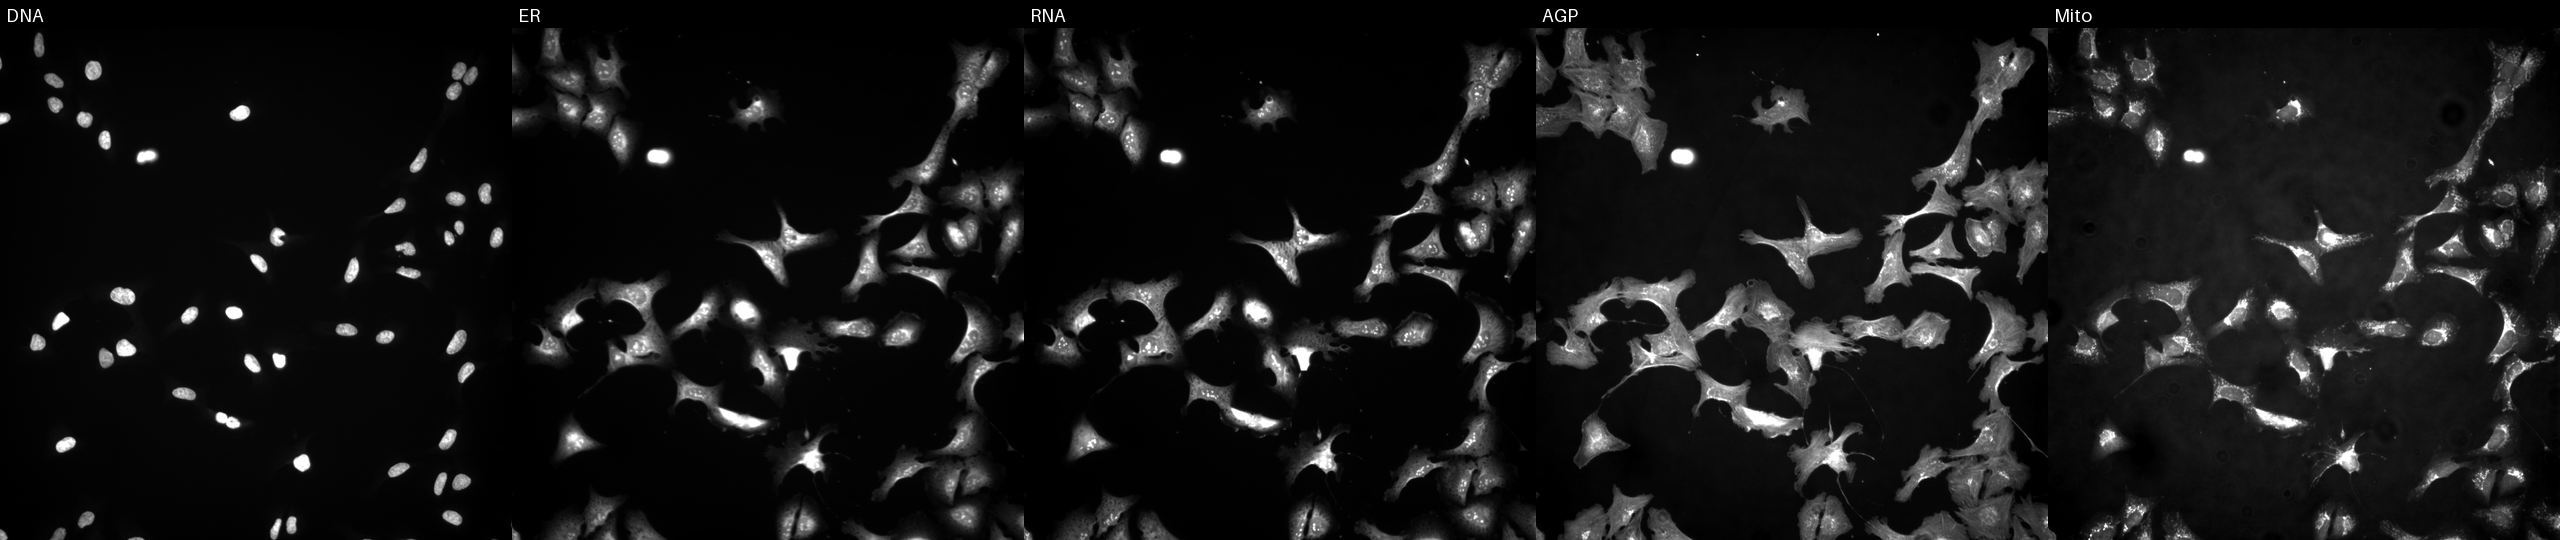
U2OS cells, Cell Painting assay, overexpressing AKIP1 via ORF transduction. From left to right: DNA, ER, RNA, AGP, and Mito. Each panel is percentile-stretched 16-bit fluorescence.